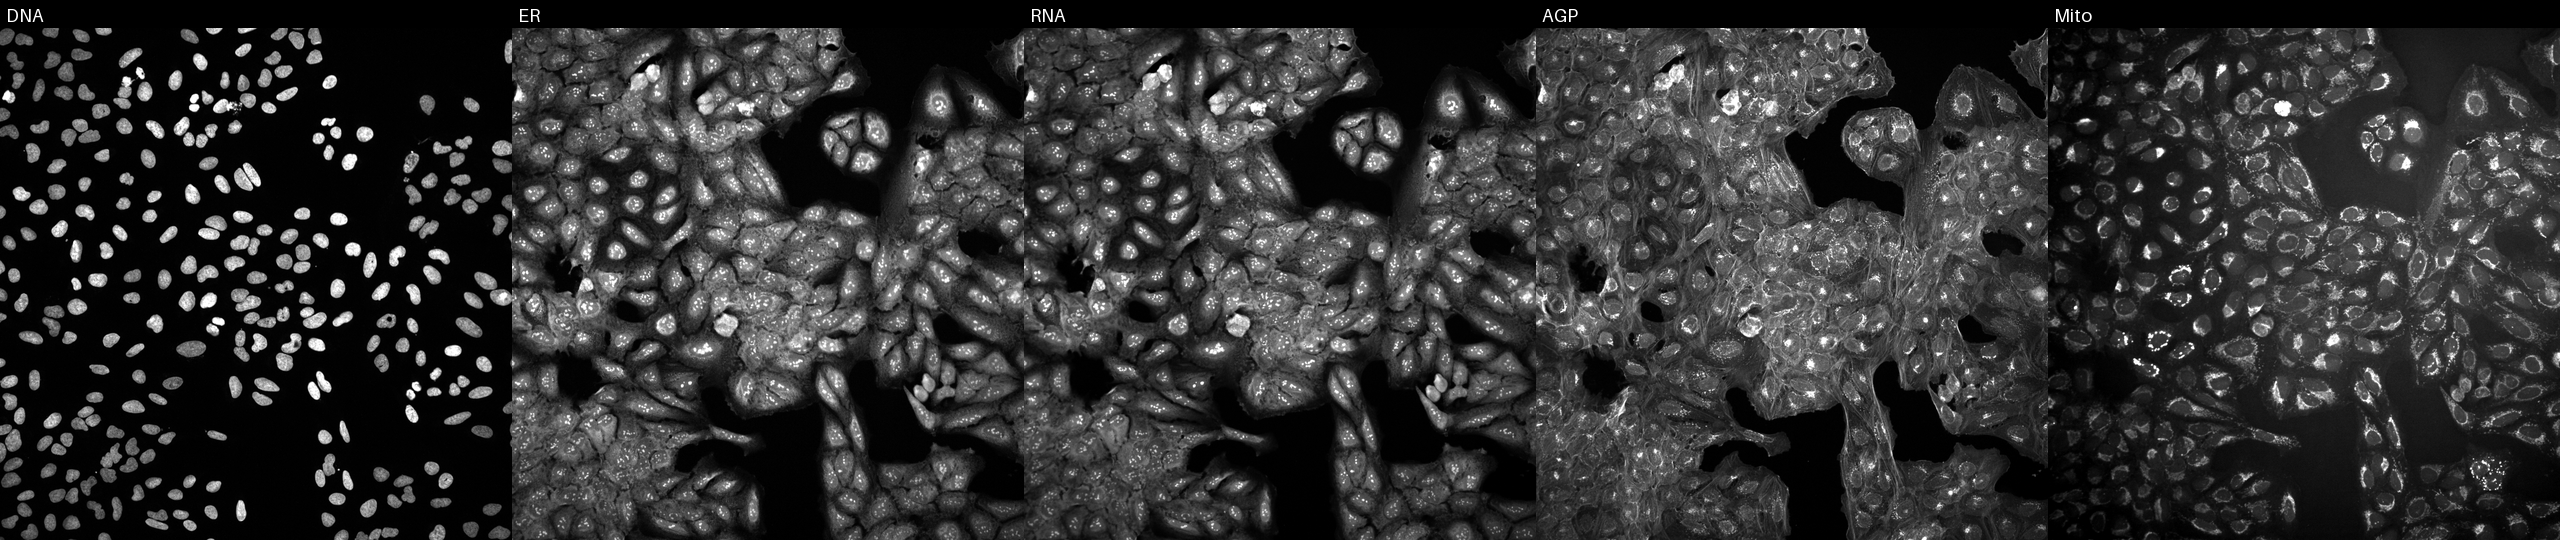
Five-channel Cell Painting image of U2OS cells untreated (empty-well control). Panels show, left to right, DNA (nuclei); ER (endoplasmic reticulum); RNA (nucleoli and cytoplasmic RNA); AGP (actin cytoskeleton, Golgi, and plasma membrane); Mito (mitochondria).